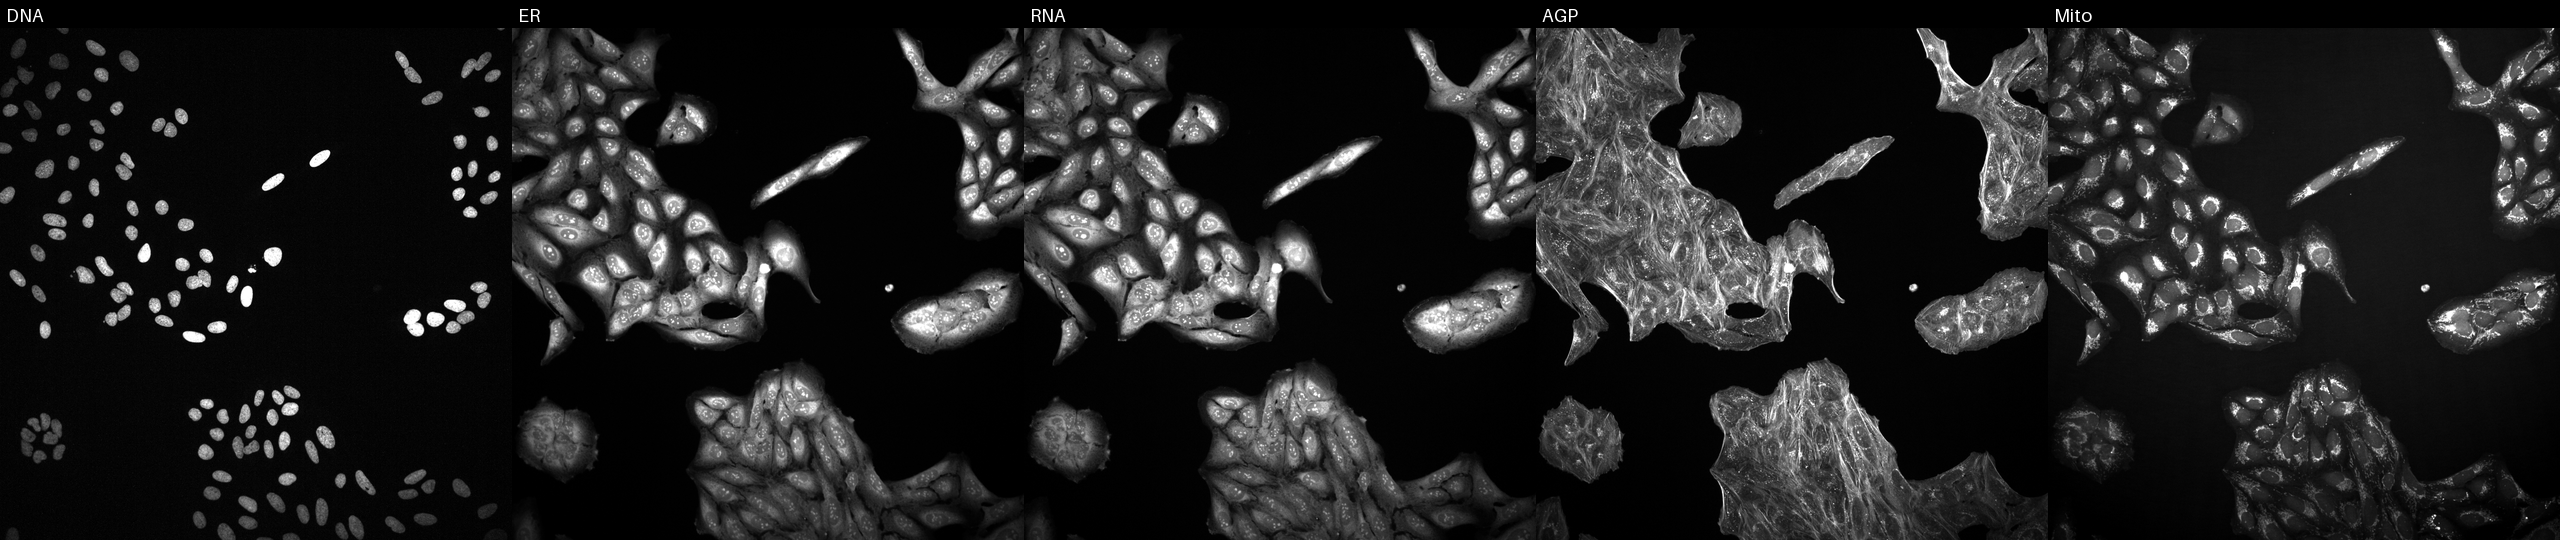
U2OS cells, Cell Painting assay, perturbed with a small-molecule compound (InChIKey DJKJVWJQAVGLHJ-UHFFFAOYSA-N). Panels show, left to right, Hoechst 33342, concanavalin A, SYTO 14, phalloidin and WGA, MitoTracker. Each panel is percentile-stretched 16-bit fluorescence.